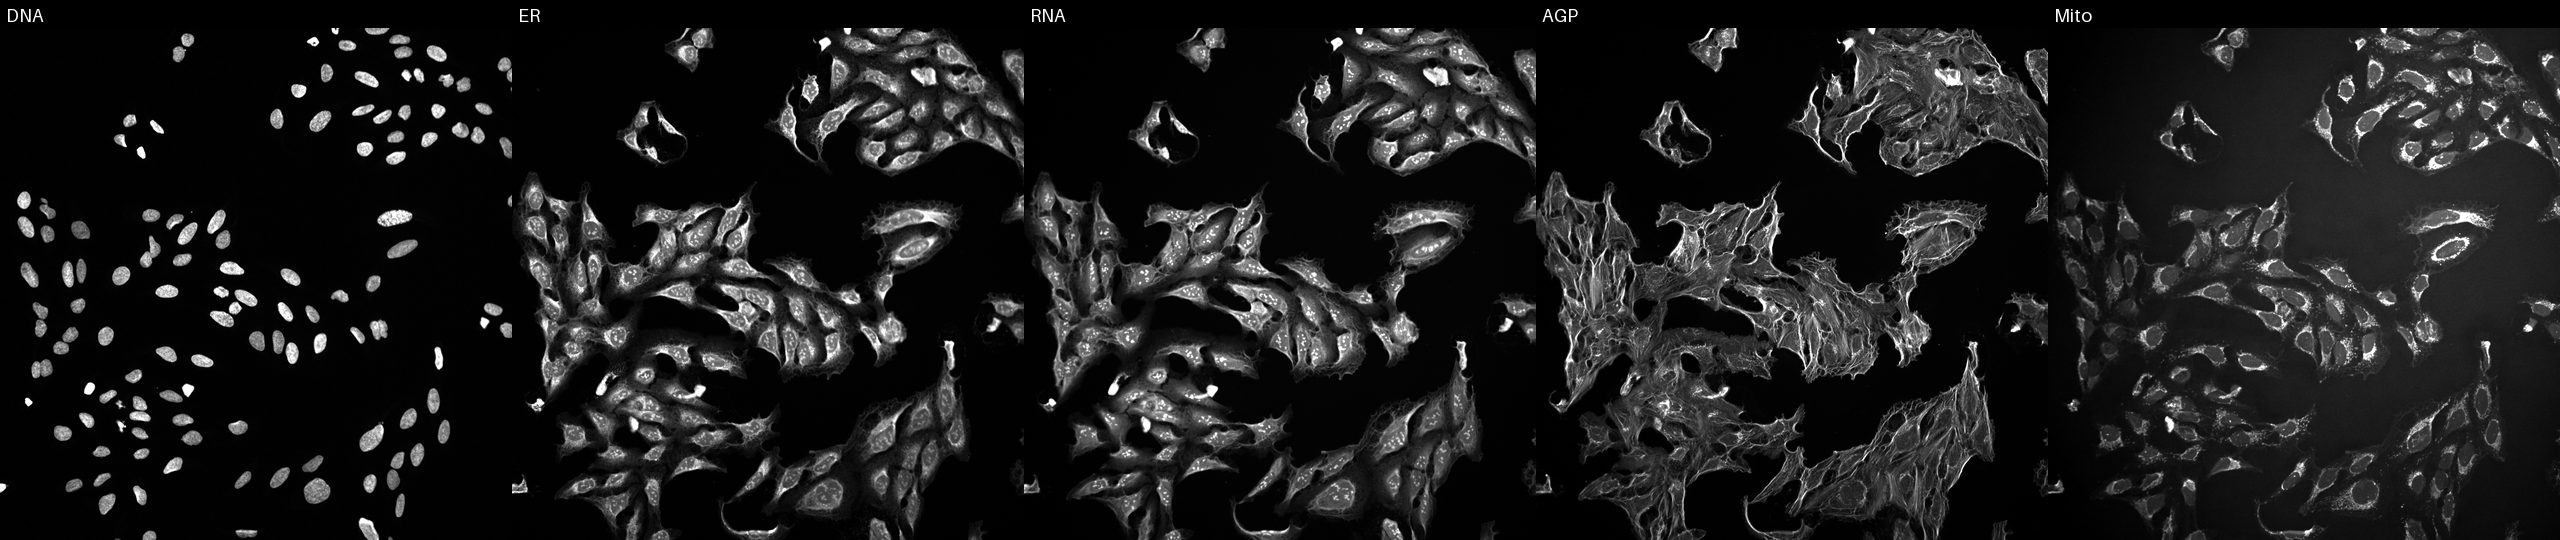
This image strip shows the five Cell Painting channels for a single field of U2OS cells perturbed with a small-molecule compound (InChIKey QWJOPXDAQCDRRM-UHFFFAOYSA-N) (JUMP id JCP2022_076300). Panels show, left to right, Hoechst 33342, concanavalin A, SYTO 14, phalloidin and WGA, MitoTracker. Source 10, plate Dest210727-153003, well M16.